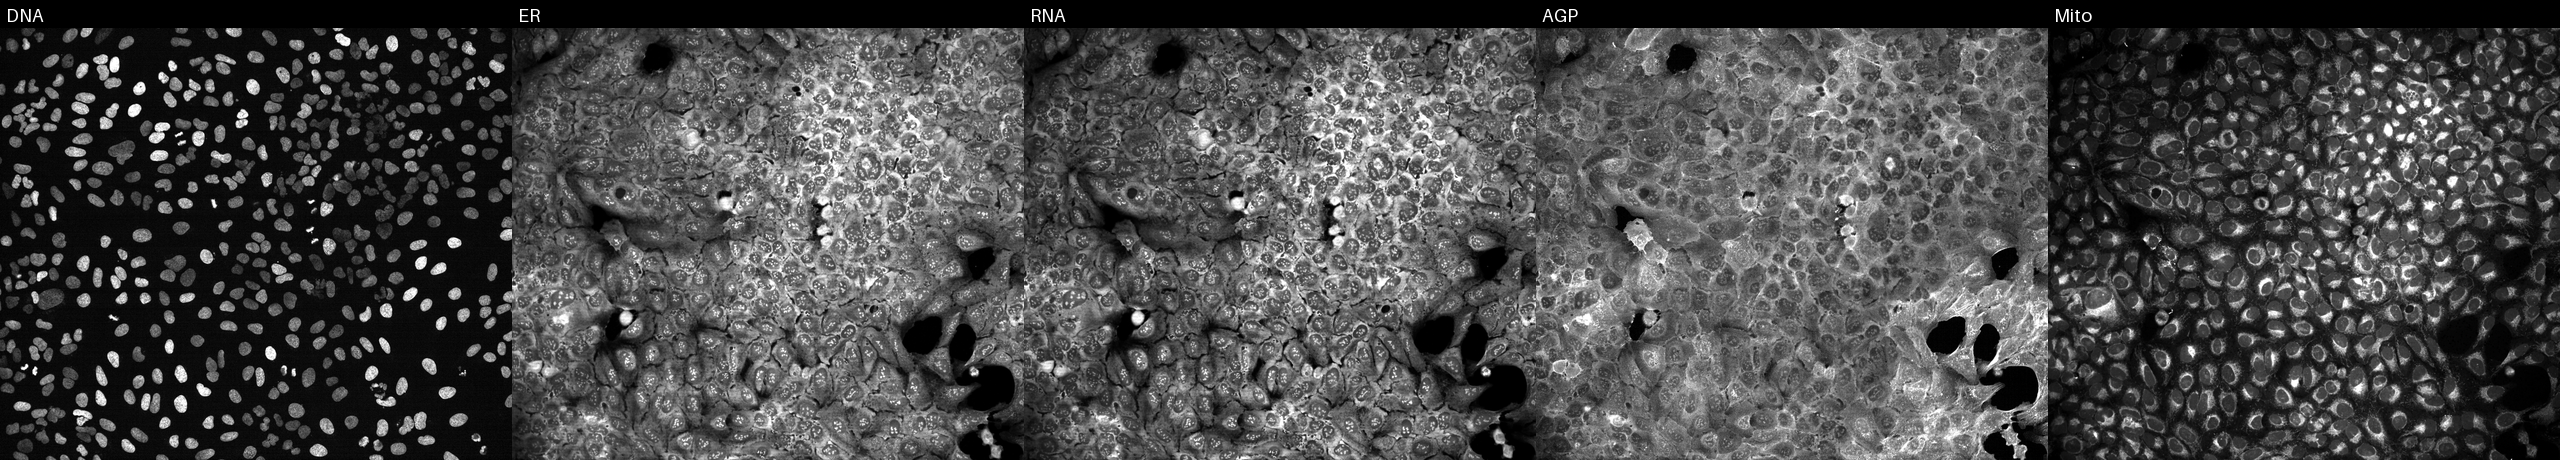
The five panels, left to right, show DNA (nuclei); ER (endoplasmic reticulum); RNA (nucleoli and cytoplasmic RNA); AGP (actin cytoskeleton, Golgi, and plasma membrane); Mito (mitochondria). U2OS osteosarcoma cells CRISPR-edited to disrupt IL10RB (JUMP id JCP2022_803362). Cell Painting assay, JUMP-CP dataset. Source 13, plate CP-CC9-R3-02, well C16.